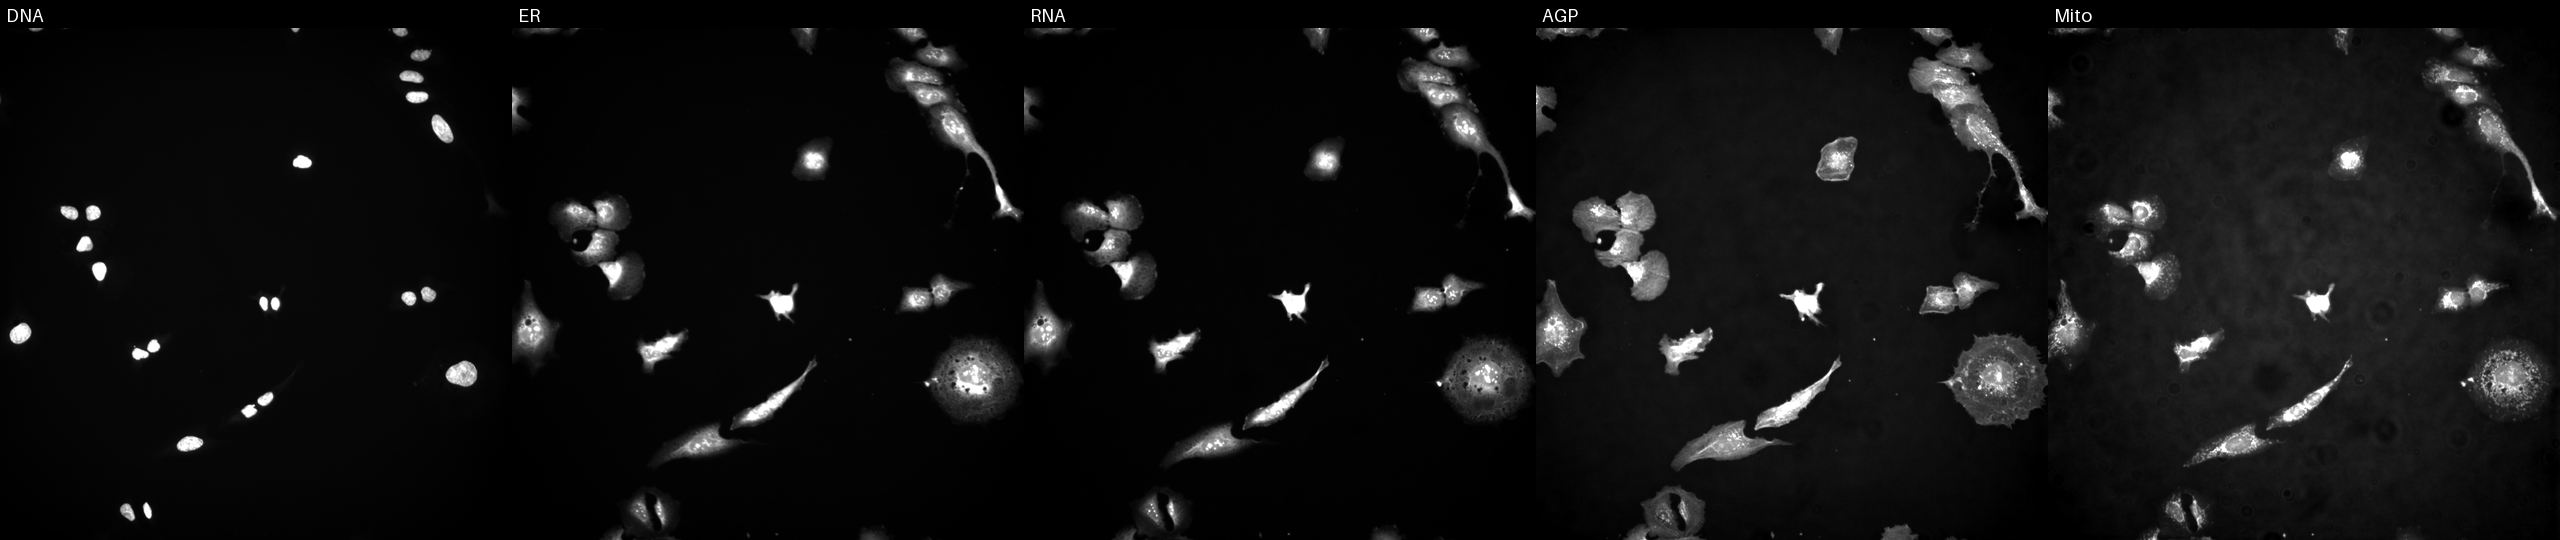
JUMP Cell Painting — ORF plate. U2OS cells overexpressing SRC via ORF transduction. From left to right: DNA, ER, RNA, AGP, and Mito.